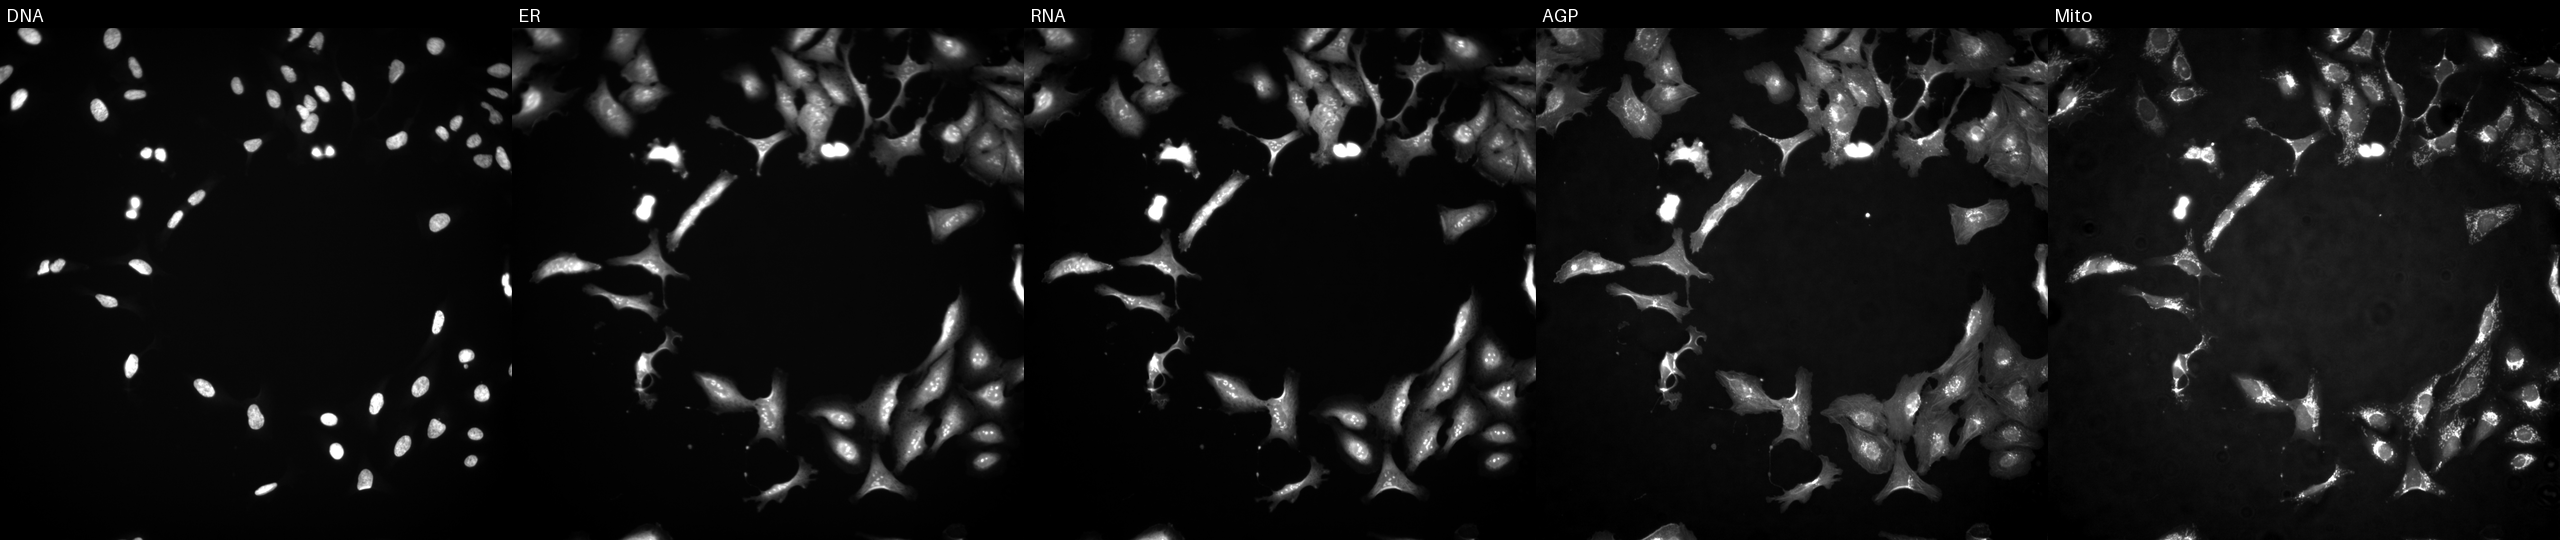
Five-channel Cell Painting image of U2OS cells transduced with an ORF construct for FHL1 (JUMP id JCP2022_900531). Channels (left→right): DNA, ER, RNA, AGP, and Mito. Source 4, plate BR00117035, well B04.